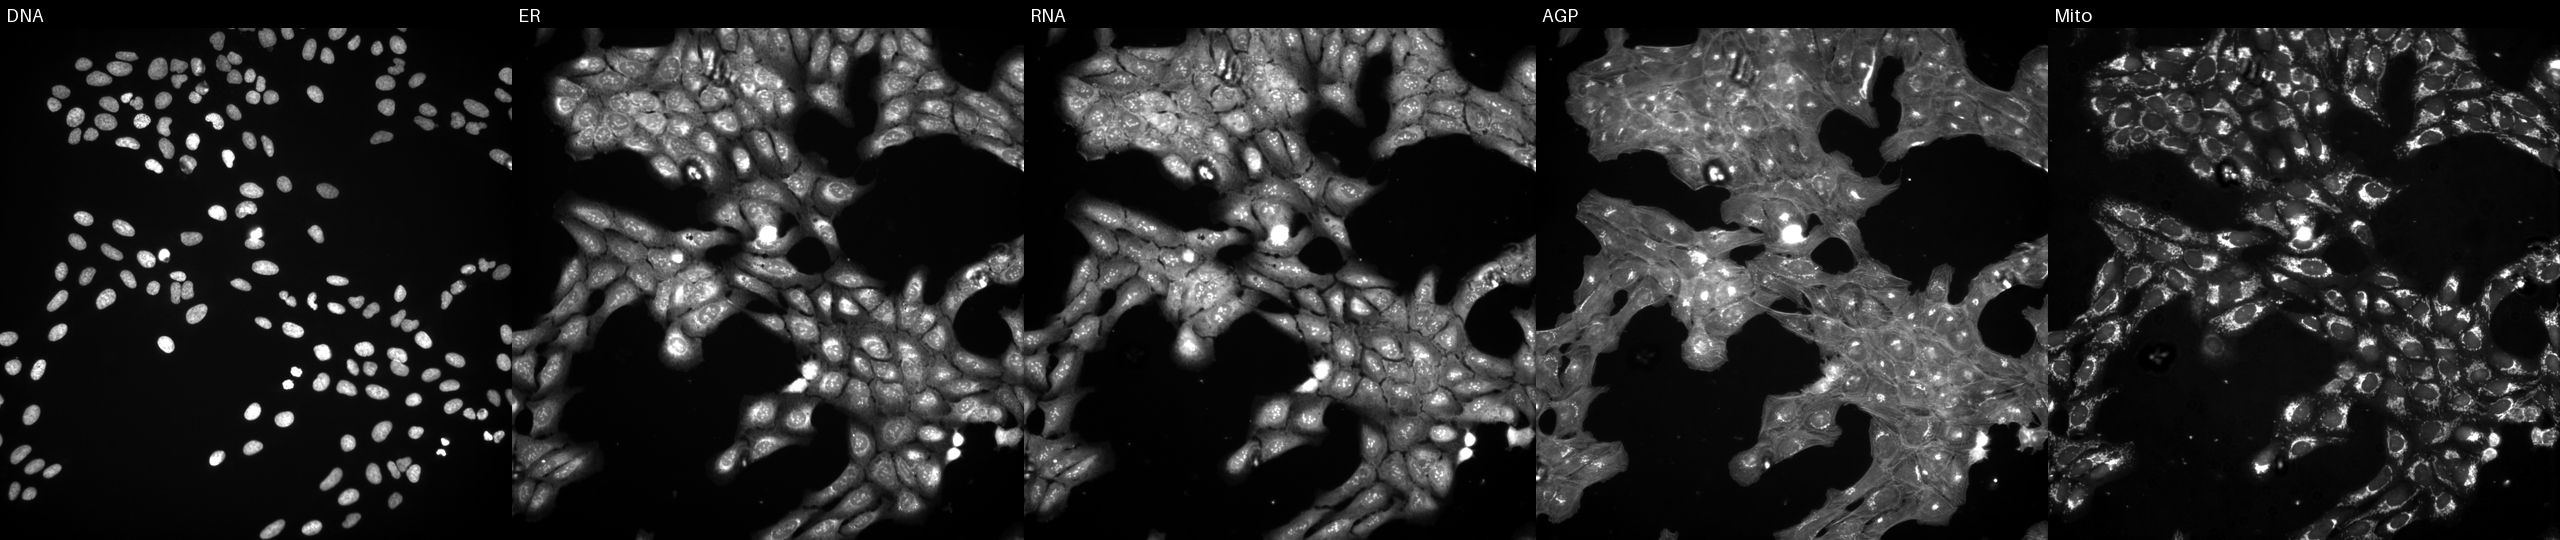
JUMP Cell Painting — COMPOUND plate. U2OS cells perturbed with a small-molecule compound (InChIKey BQFPVWUSCCHHBF-UHFFFAOYSA-N) [SMILES: CNC(=O)c1ccc(N=c2[nH]nc(-c3ccc(O)cc3)c3ccccc23)cc1] (JUMP id JCP2022_007982). From left to right: DNA (nuclei); ER (endoplasmic reticulum); RNA (nucleoli and cytoplasmic RNA); AGP (actin cytoskeleton, Golgi, and plasma membrane); Mito (mitochondria). Source 3, plate BR5867a3, well E19.